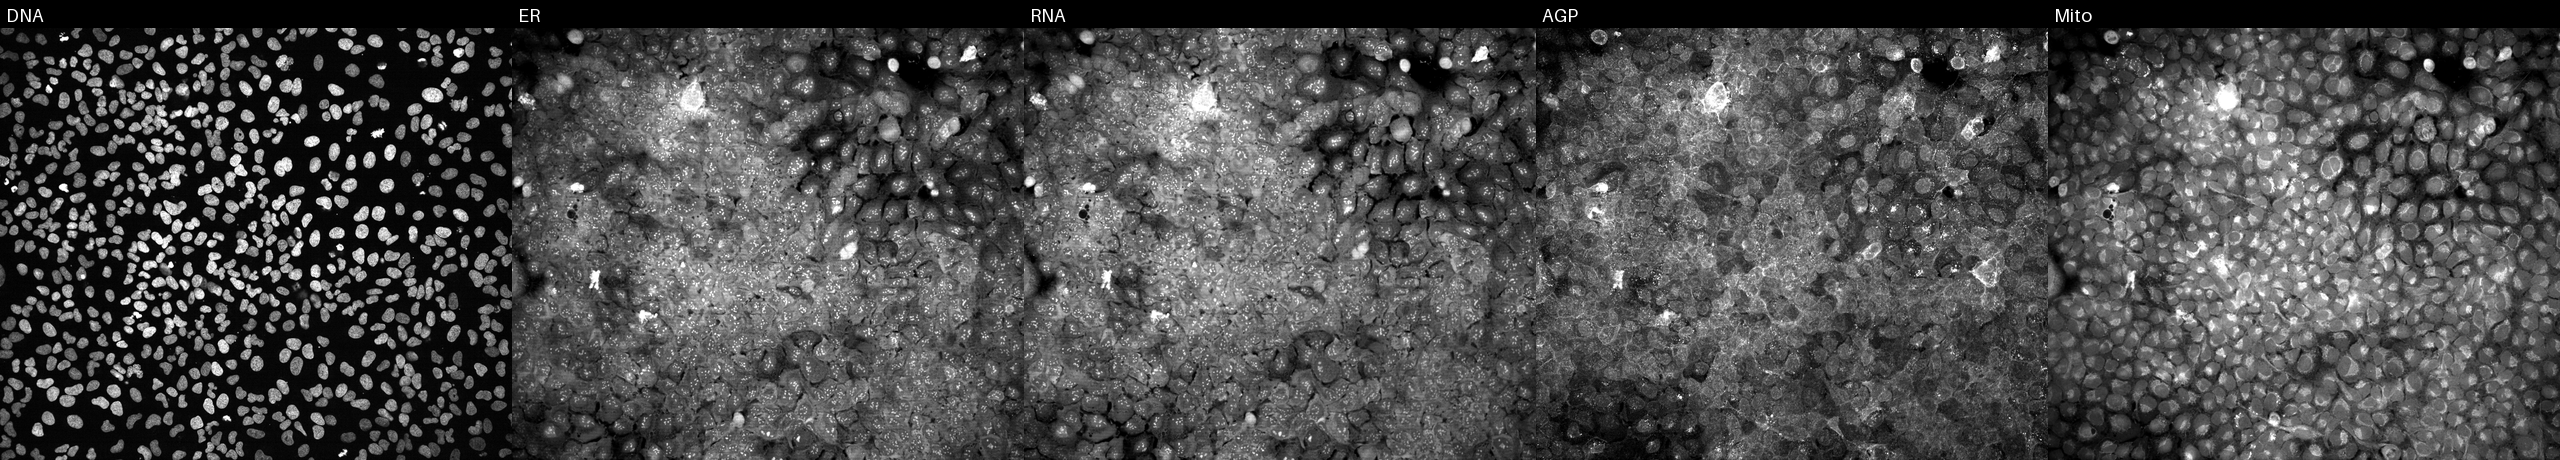
Panels show, left to right, Hoechst 33342, concanavalin A, SYTO 14, phalloidin and WGA, MitoTracker. U2OS osteosarcoma cells following CRISPR knockout of FGA. Cell Painting assay, JUMP-CP dataset. Source 13, plate CP-CC9-R1-02, well H11.